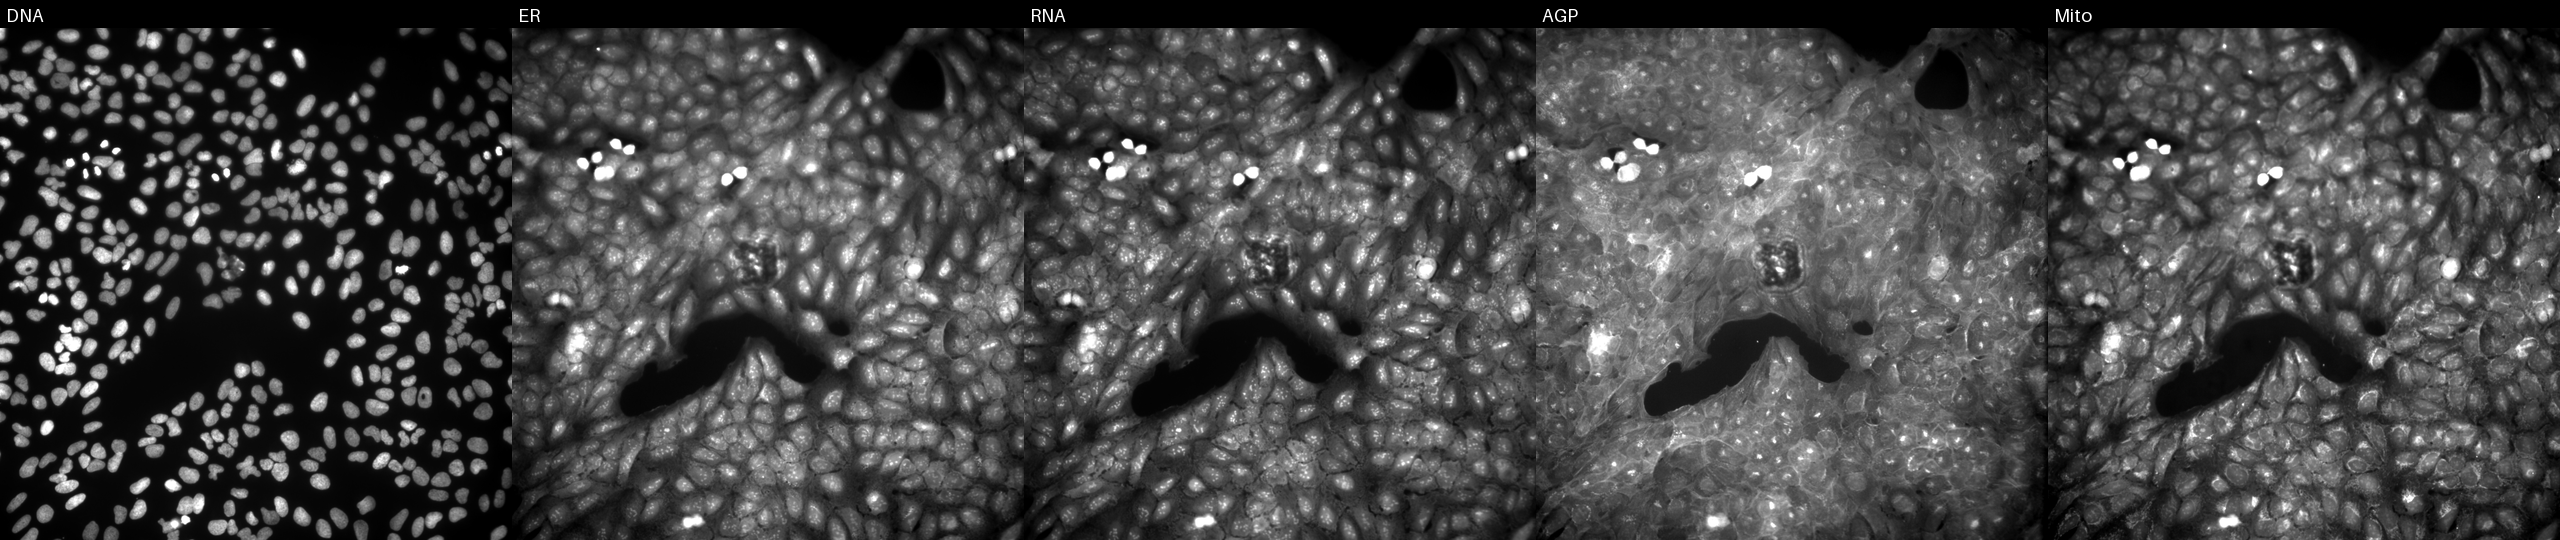
JUMP Cell Painting — COMPOUND plate. U2OS cells perturbed with a small-molecule compound (InChIKey ZQDYPXIEKQJEOZ-UHFFFAOYSA-N) [SMILES: CC1=NN(c2nc3ccccc3s2)C(O)(C(F)(F)F)C1]. The five panels, left to right, show DNA, ER, RNA, AGP, and Mito.